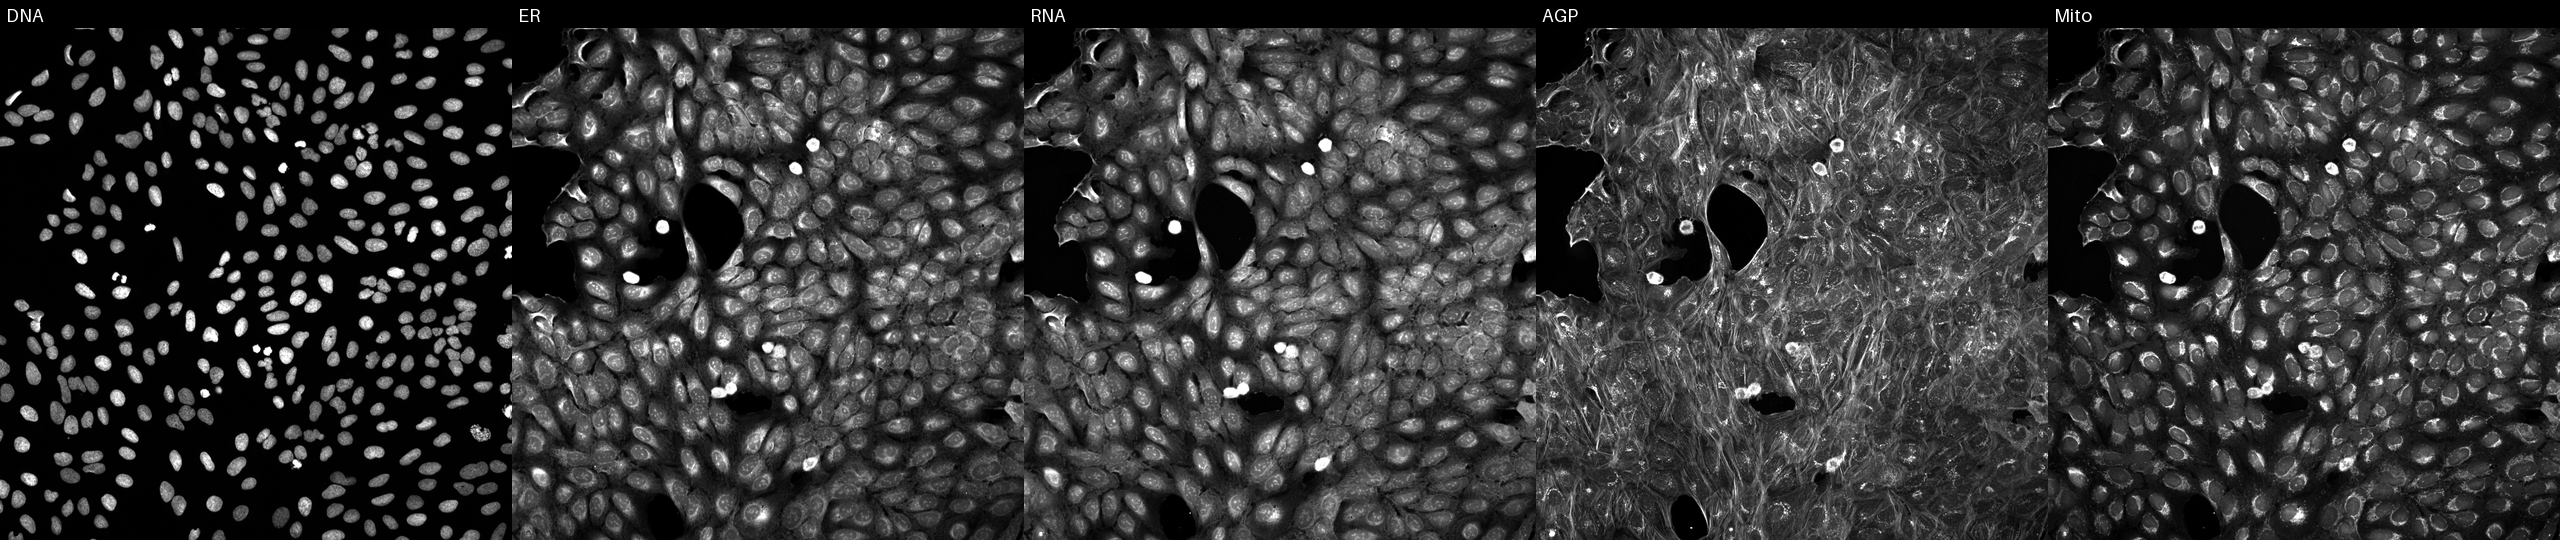
Five-channel Cell Painting image of U2OS cells exposed to a small-molecule compound (InChIKey PKYKNPLSFOKASK-UHFFFAOYSA-N) [SMILES: CCCCc1c(O)n(-c2ccccc2)n(-c2ccccc2)c1=O] (JUMP id JCP2022_069285). The five panels, left to right, show Hoechst 33342, concanavalin A, SYTO 14, phalloidin and WGA, MitoTracker. Source 5, plate ACPJUM012, well G15.